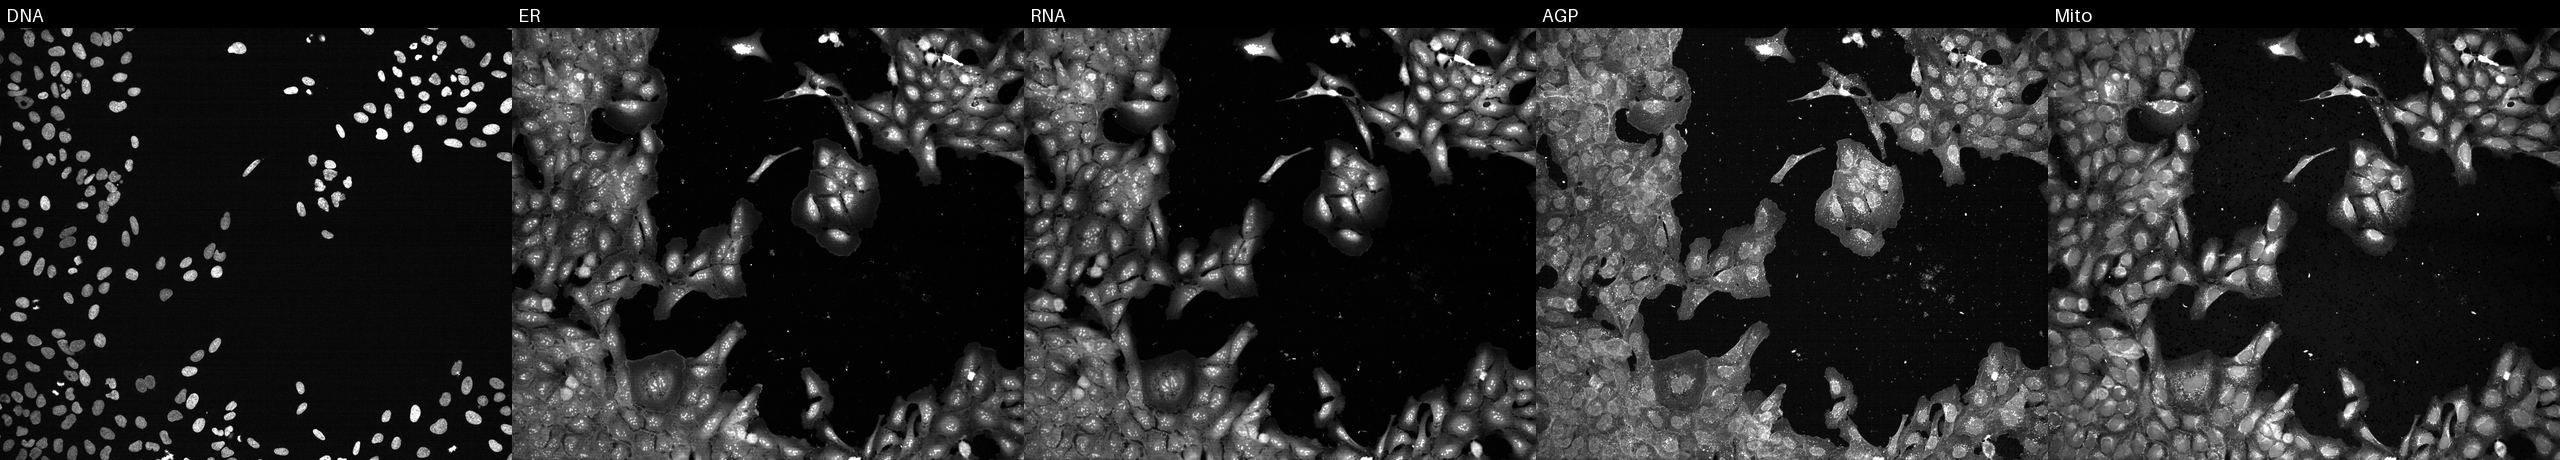
High-content fluorescence microscopy (Cell Painting). Cell line: U2OS. Perturbation: exposed to the positive-control compound quinidine (JUMP id JCP2022_050797). From left to right: DNA (nuclei); ER (endoplasmic reticulum); RNA (nucleoli and cytoplasmic RNA); AGP (actin cytoskeleton, Golgi, and plasma membrane); Mito (mitochondria).